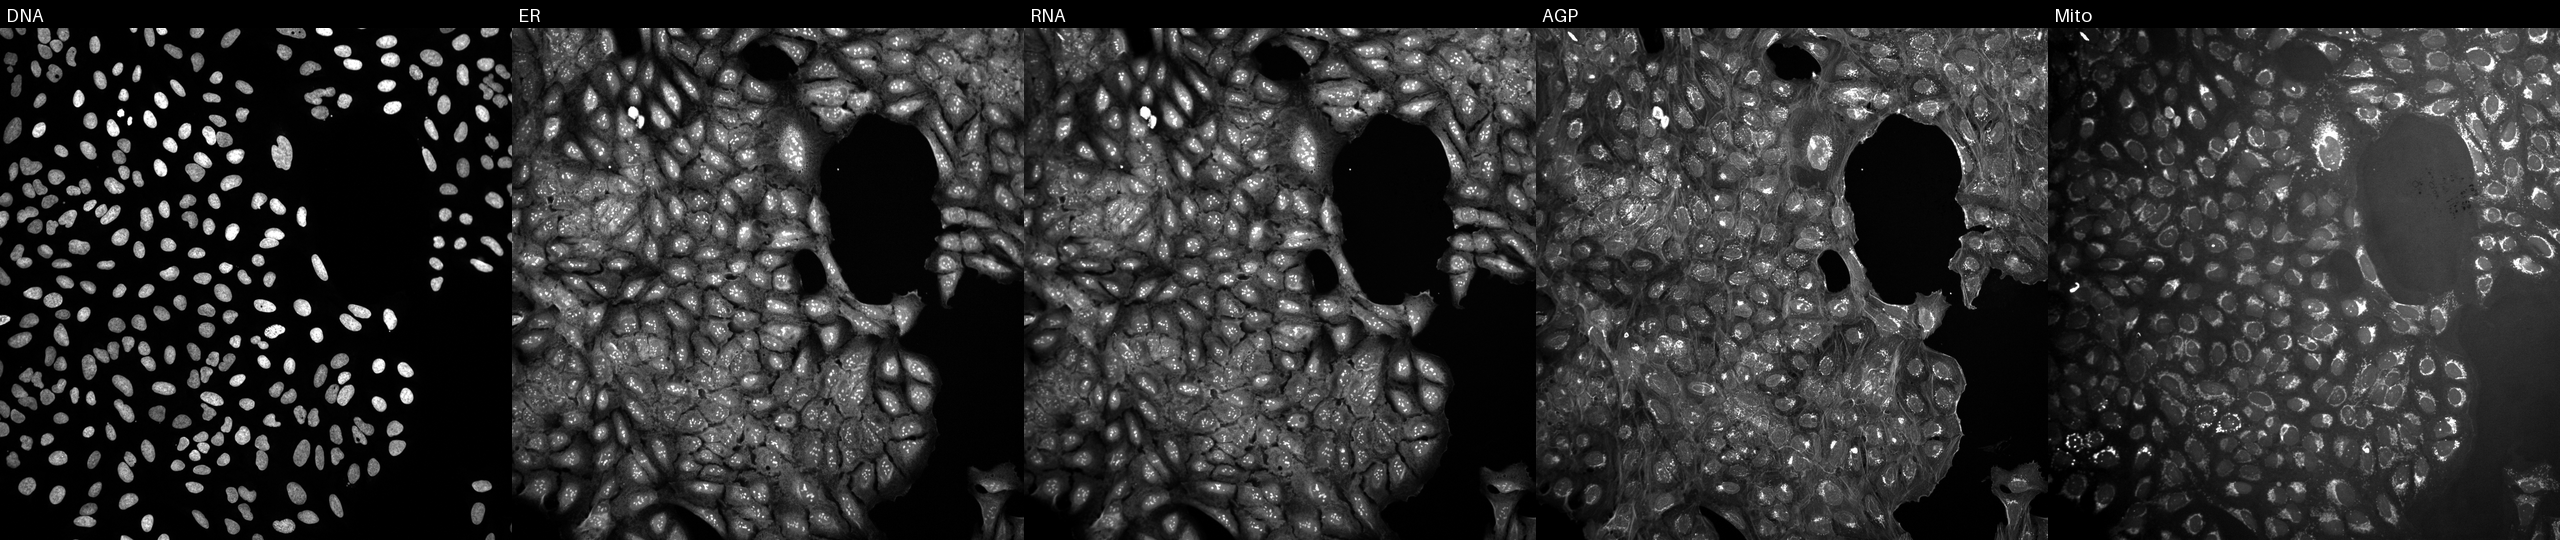
U2OS cells, Cell Painting assay, exposed to DMSO alone as a negative control (JUMP id JCP2022_033924). Channels (left→right): DNA (nuclei); ER (endoplasmic reticulum); RNA (nucleoli and cytoplasmic RNA); AGP (actin cytoskeleton, Golgi, and plasma membrane); Mito (mitochondria). Each panel is percentile-stretched 16-bit fluorescence.